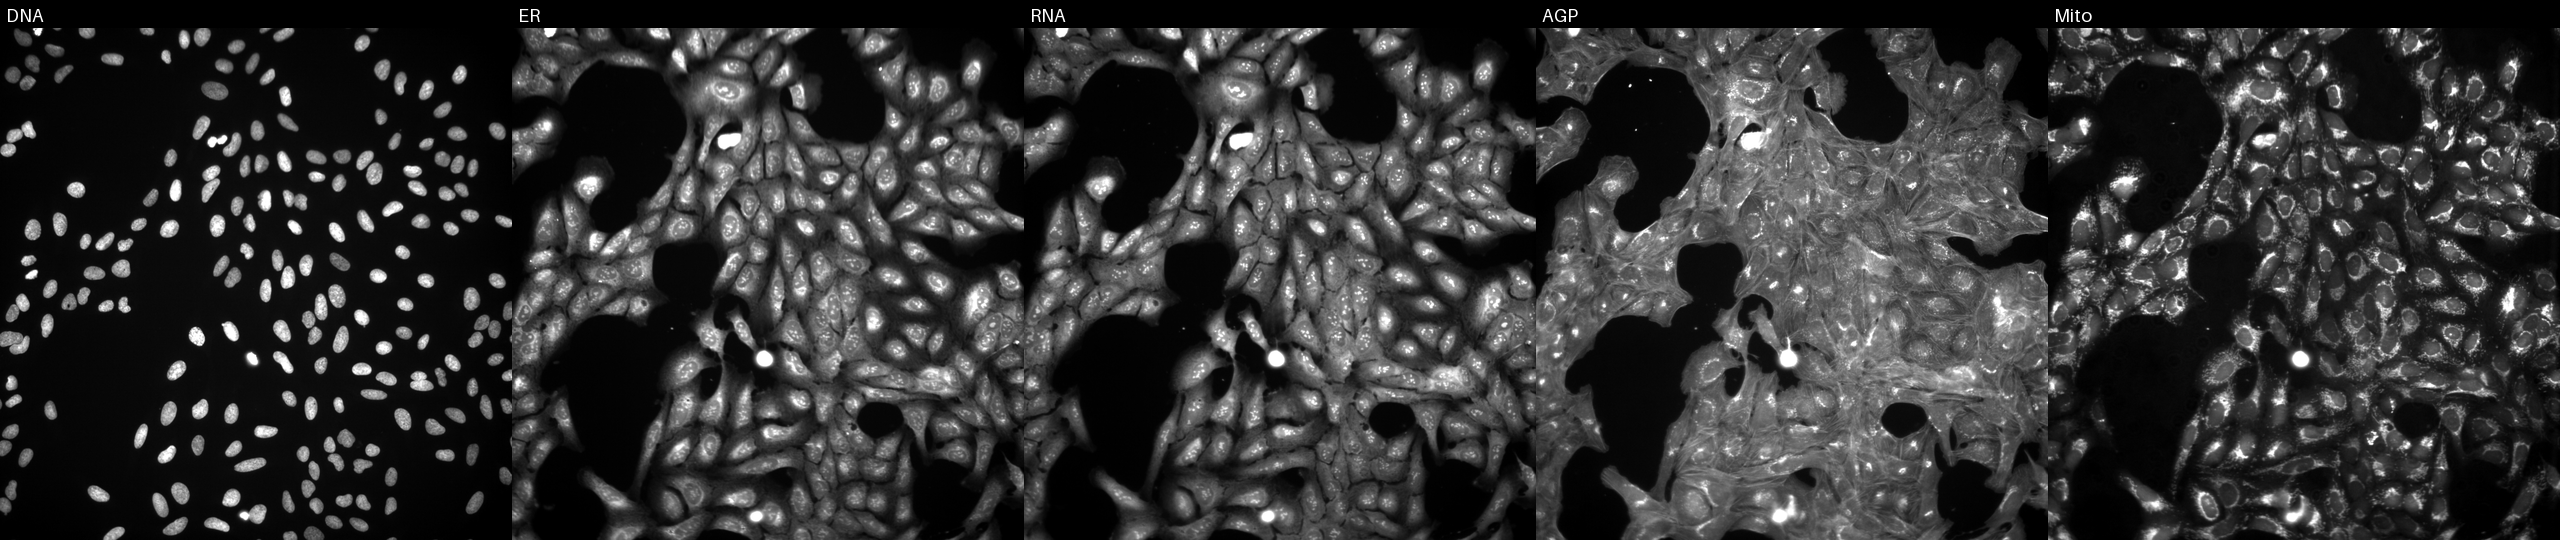
U2OS cells, Cell Painting assay, exposed to a small-molecule compound. From left to right: DNA (nuclei); ER (endoplasmic reticulum); RNA (nucleoli and cytoplasmic RNA); AGP (actin cytoskeleton, Golgi, and plasma membrane); Mito (mitochondria). Each panel is percentile-stretched 16-bit fluorescence.